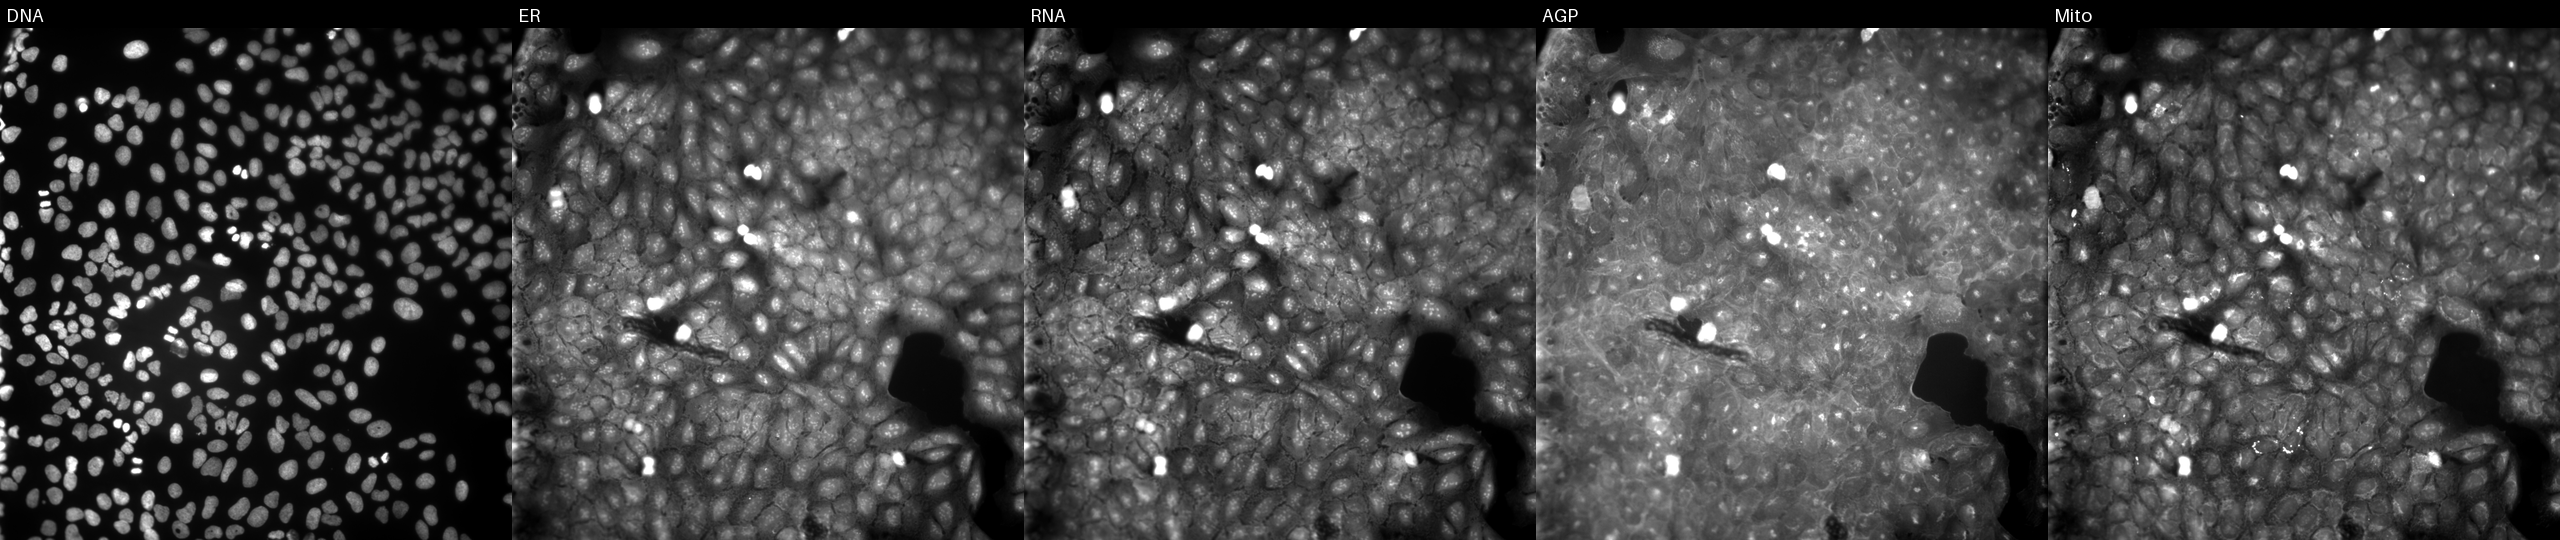
JUMP Cell Painting — COMPOUND plate. U2OS cells exposed to a small-molecule compound (InChIKey PVIJATJBOZEYAB-UHFFFAOYSA-N). The five panels, left to right, show DNA, ER, RNA, AGP, and Mito.